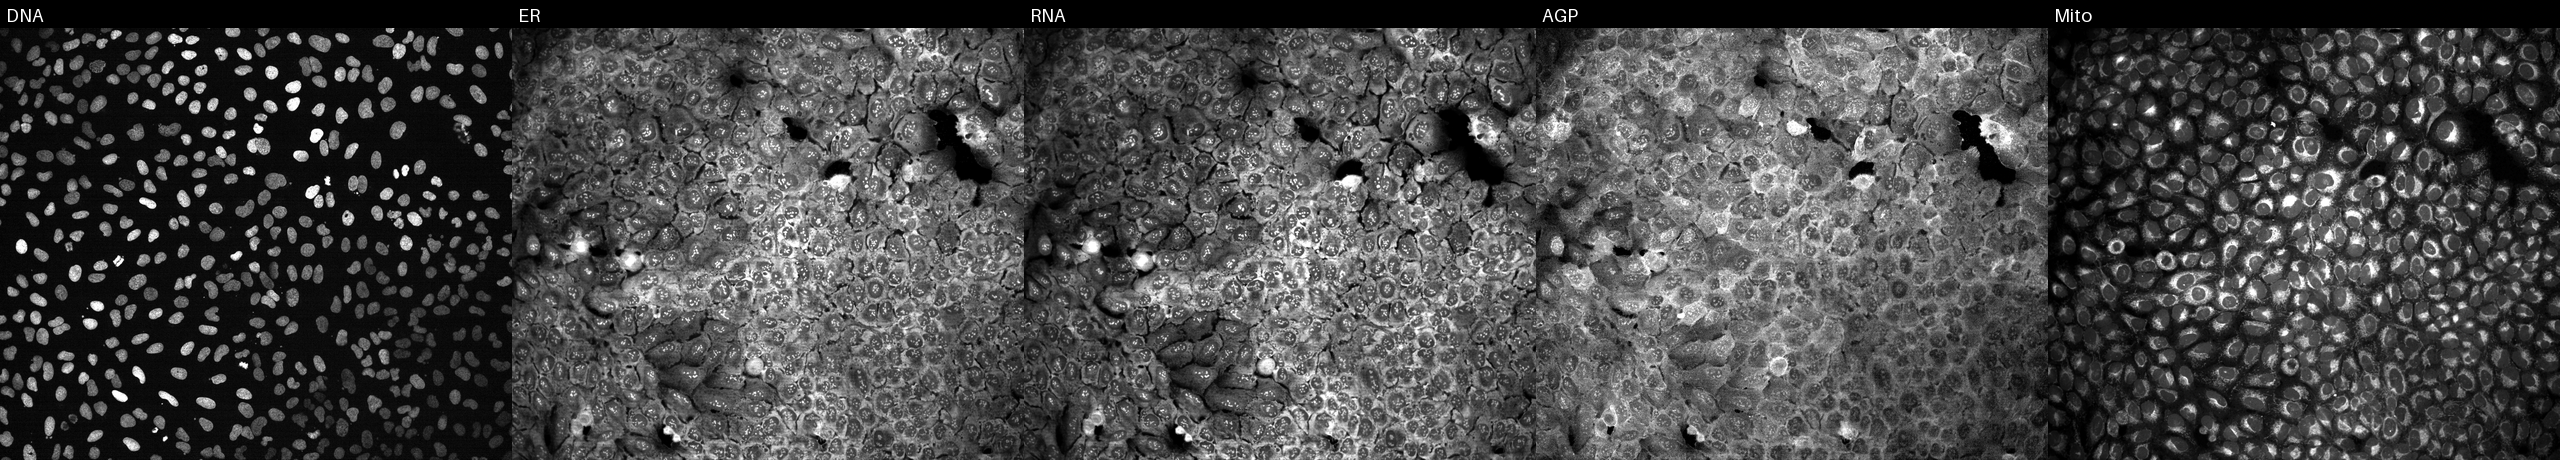
High-content fluorescence microscopy (Cell Painting). Cell line: U2OS. Perturbation: with OSMR knocked out by CRISPR (JUMP id JCP2022_804816). Panels show, left to right, DNA, ER, RNA, AGP, and Mito.